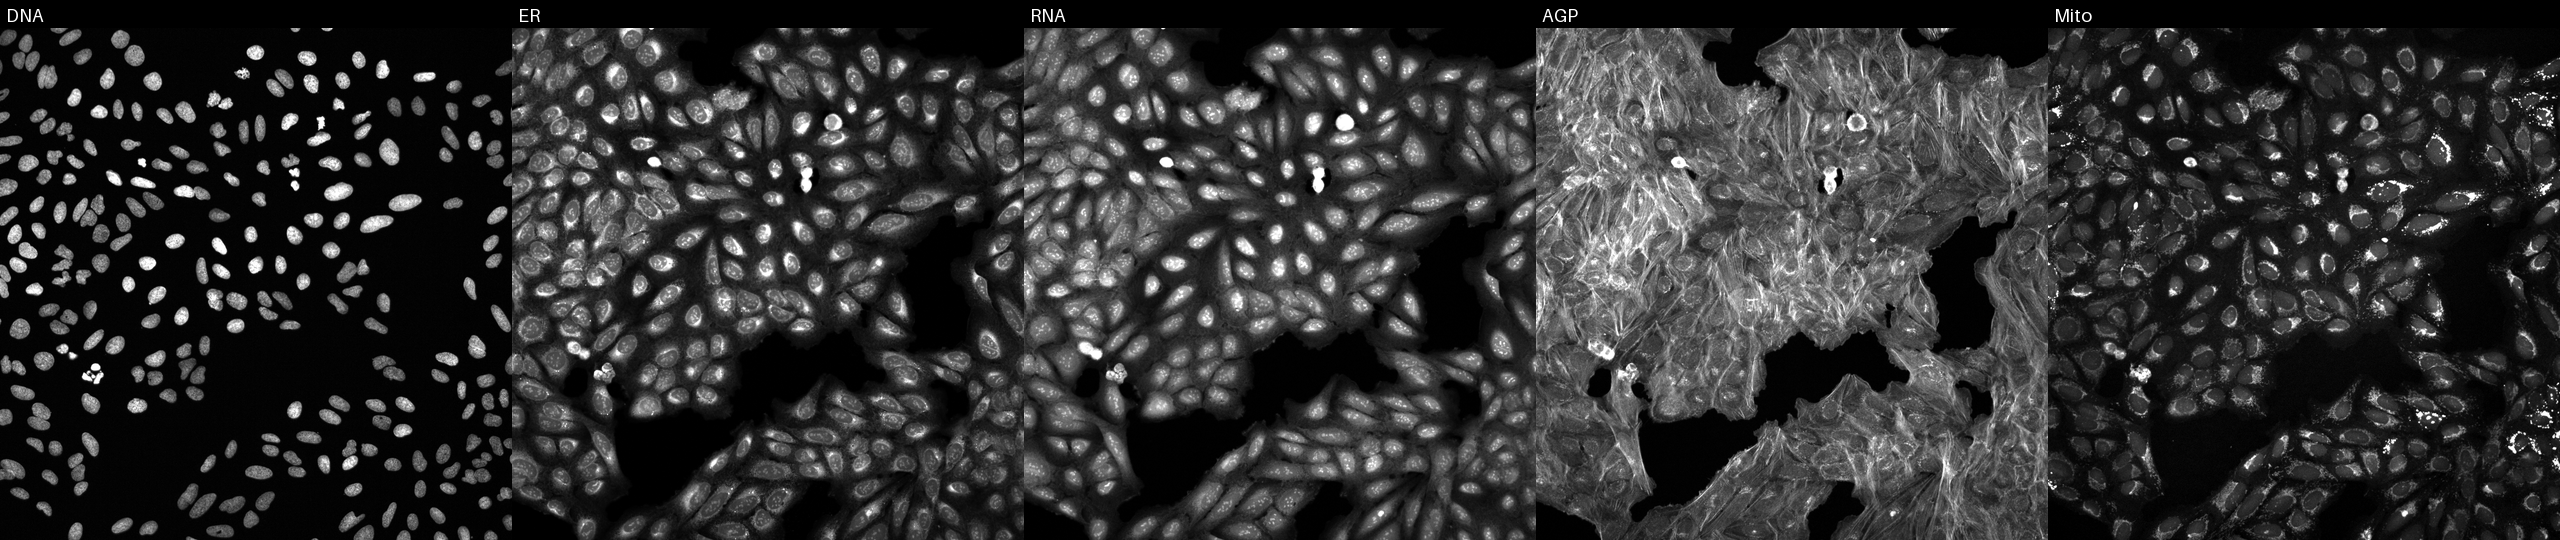
This image strip shows the five Cell Painting channels for a single field of U2OS cells perturbed with a small-molecule compound. The five panels, left to right, show Hoechst 33342, concanavalin A, SYTO 14, phalloidin and WGA, MitoTracker. Source 6, plate 110000293082, well C05.